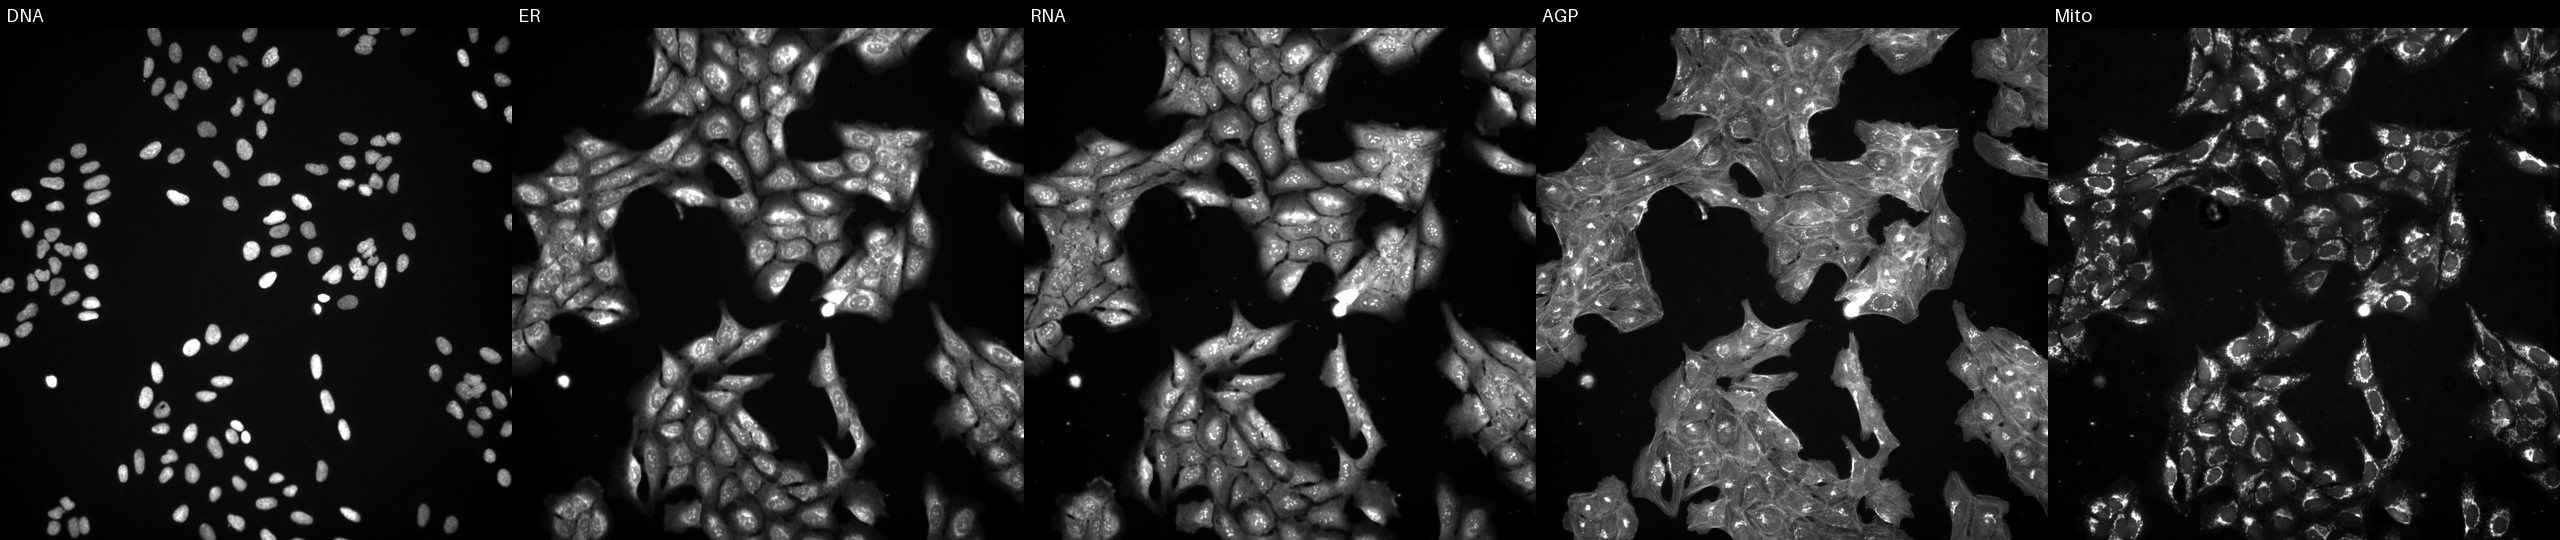
High-content fluorescence microscopy (Cell Painting). Cell line: U2OS. Perturbation: exposed to a small-molecule compound (JUMP id JCP2022_092208). From left to right: Hoechst 33342, concanavalin A, SYTO 14, phalloidin and WGA, MitoTracker. Source 3, plate BR5867a3, well L17.